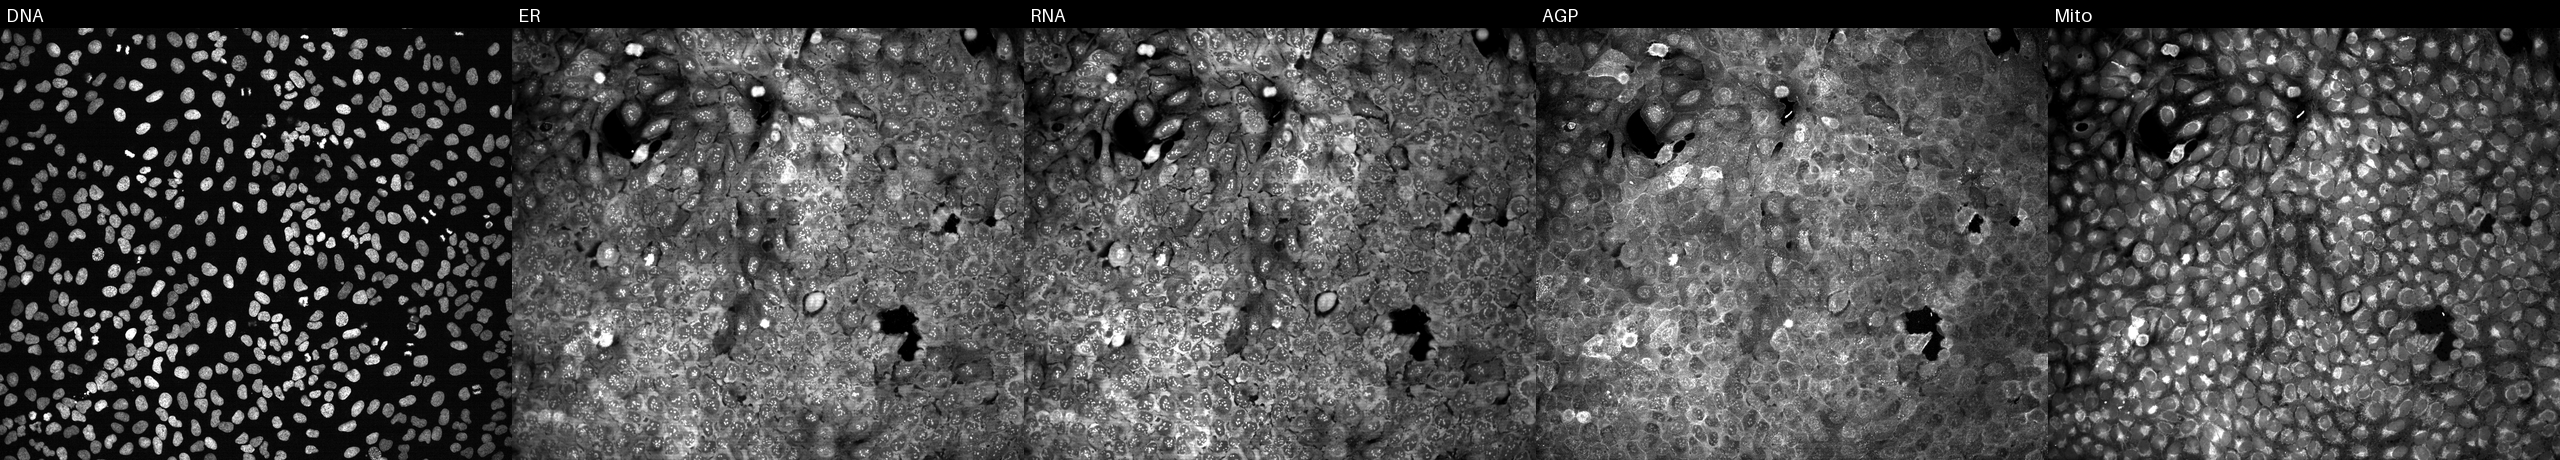
JUMP Cell Painting — CRISPR plate. U2OS cells with no CRISPR guide (negative control). Panels show, left to right, DNA, ER, RNA, AGP, and Mito.